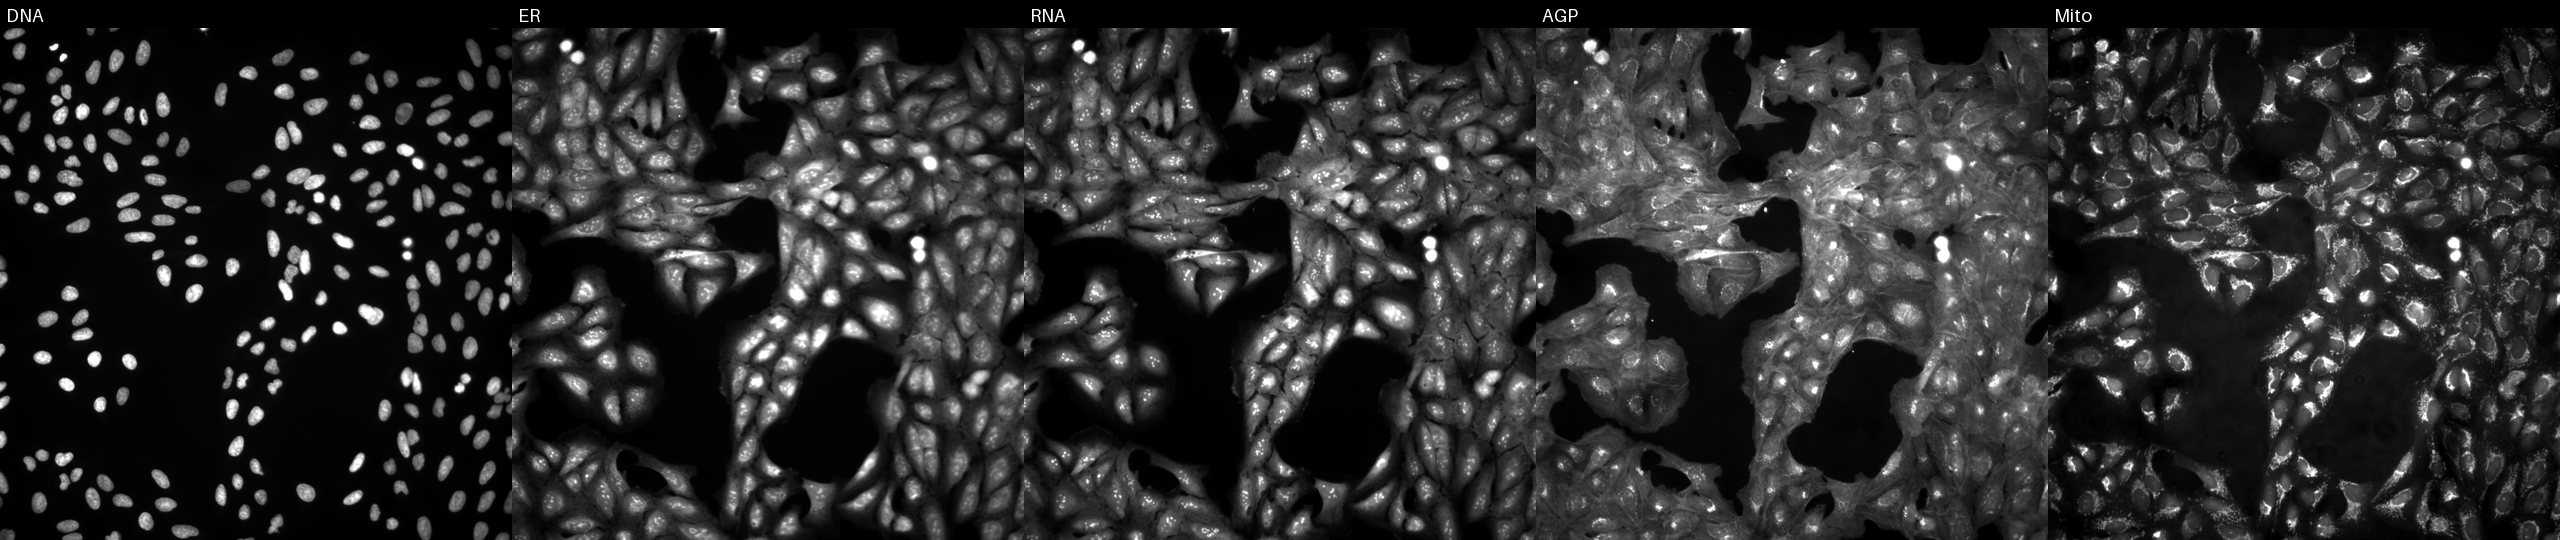
U2OS cells, Cell Painting assay, untreated (empty-well control) (JUMP id JCP2022_999999). Channels (left→right): Hoechst 33342, concanavalin A, SYTO 14, phalloidin and WGA, MitoTracker. Each panel is percentile-stretched 16-bit fluorescence.